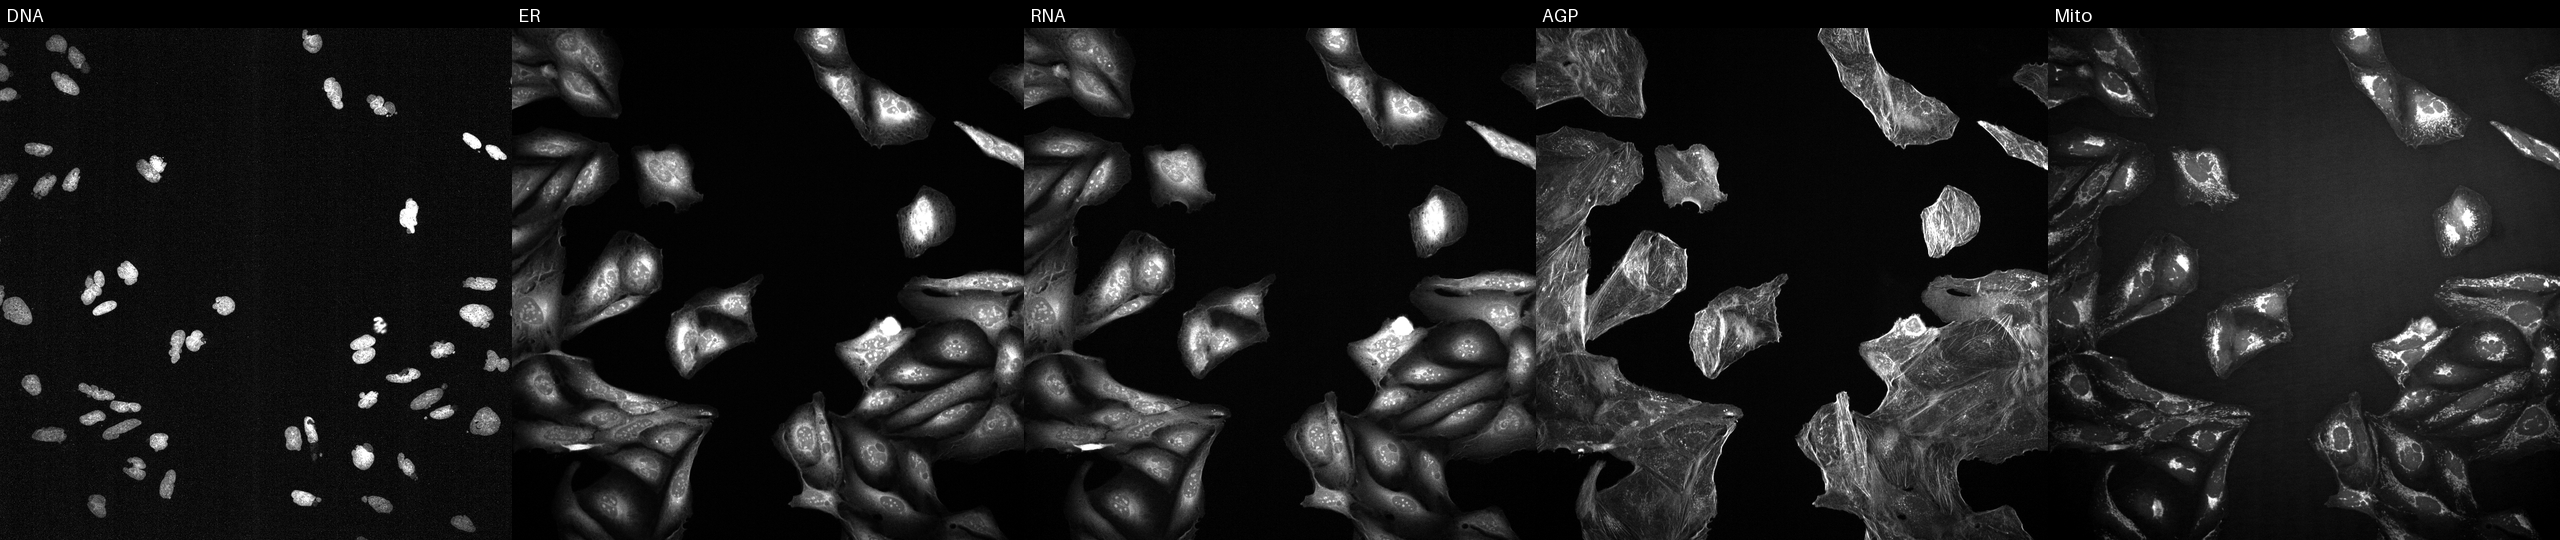
This image strip shows the five Cell Painting channels for a single field of U2OS cells exposed to a small-molecule compound [SMILES: COC(C(=O)n1cc2[nH][nH]c(=NC(O)c3ccc(N4CCN(C)CC4)cc3)c2c1)c1ccccc1] (JUMP id JCP2022_046462). Channels (left→right): DNA, ER, RNA, AGP, and Mito.